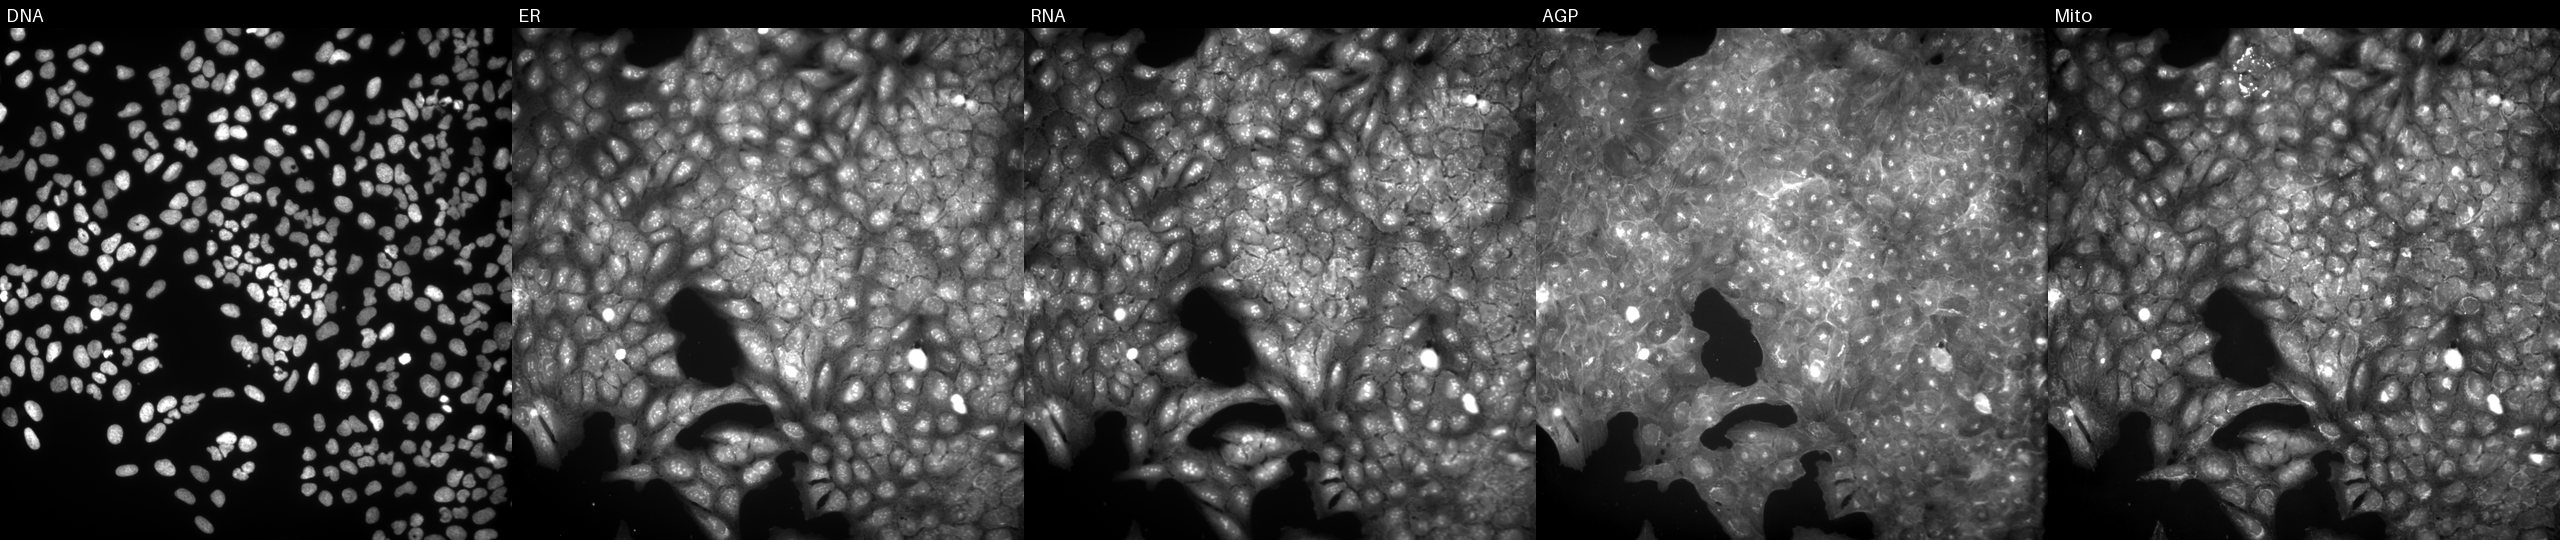
JUMP Cell Painting — COMPOUND plate. U2OS cells treated with a small-molecule compound (JUMP id JCP2022_111221). Channels (left→right): DNA, ER, RNA, AGP, and Mito.